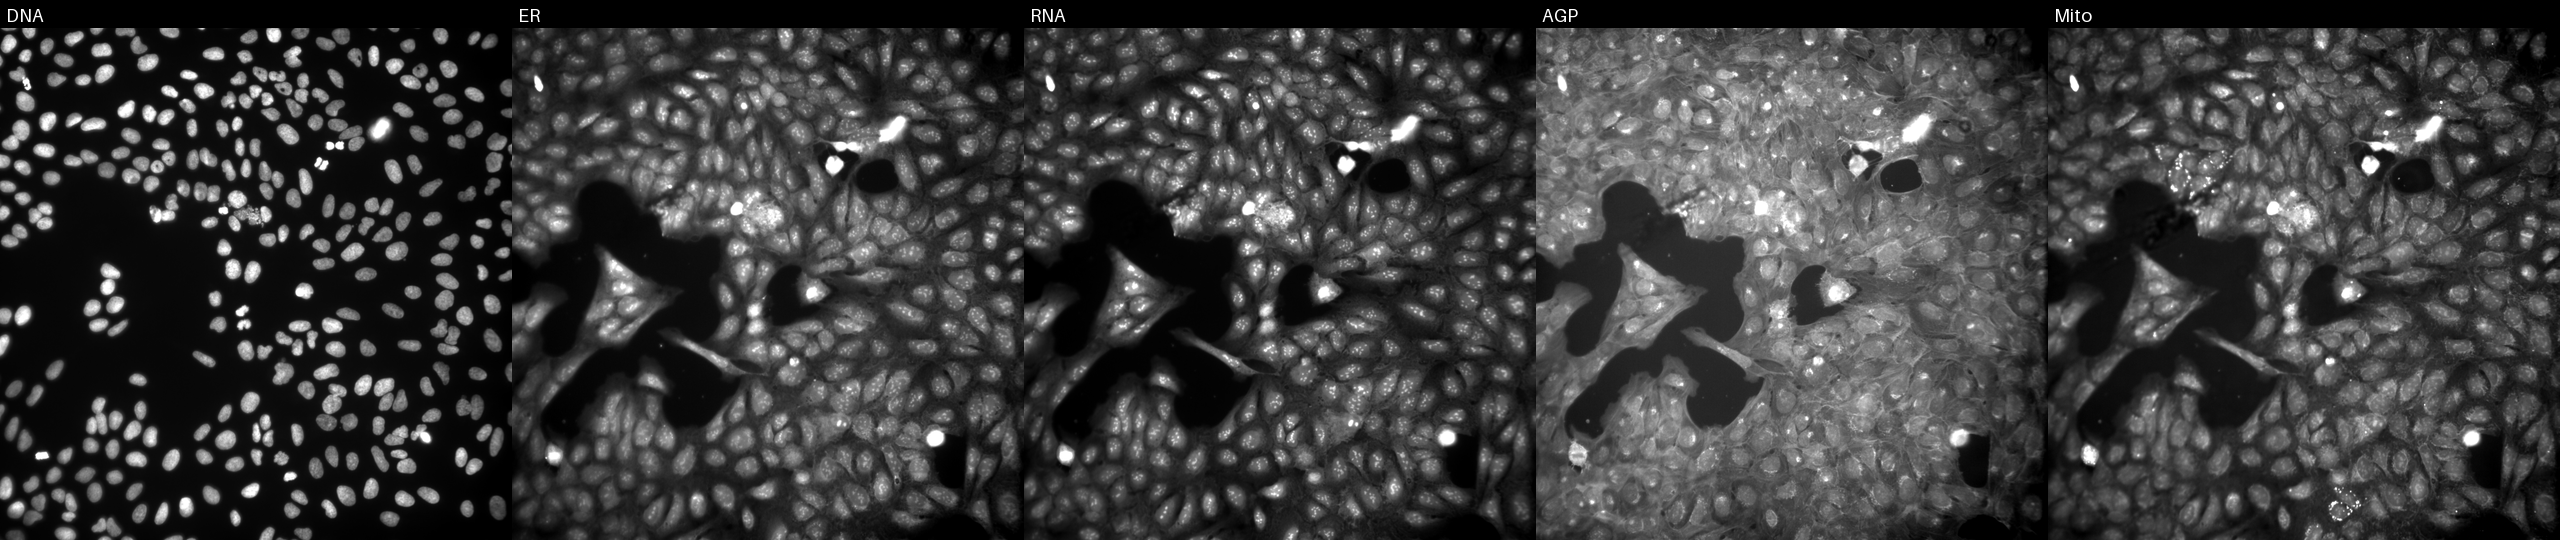
Five-channel Cell Painting image of U2OS cells perturbed with a small-molecule compound (InChIKey IVSFRRJBGAQAIA-UHFFFAOYSA-N) [SMILES: COC(=O)CNC(c1ccccc1)c1cc(Br)ccc1NC(=O)c1ccccc1Cl] (JUMP id JCP2022_037704). The five panels, left to right, show Hoechst 33342, concanavalin A, SYTO 14, phalloidin and WGA, MitoTracker. Source 9, plate GR00003382, well A46.